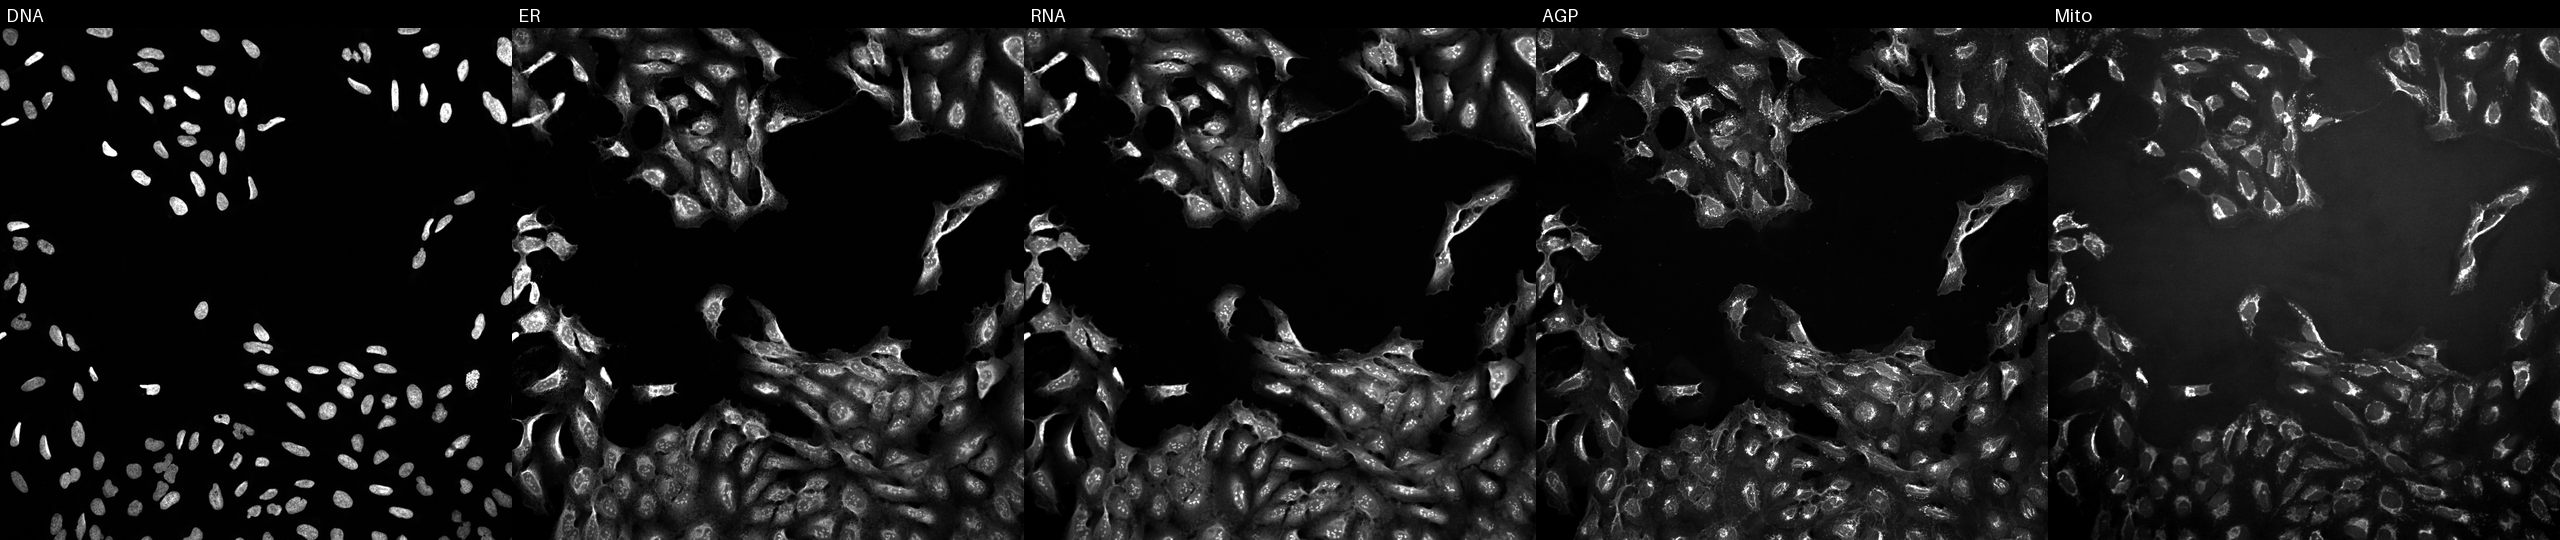
U2OS cells, Cell Painting assay, treated with a small-molecule compound (InChIKey QQGWEXFLMJGCAL-UHFFFAOYSA-N) (JUMP id JCP2022_075182). Channels (left→right): DNA (nuclei); ER (endoplasmic reticulum); RNA (nucleoli and cytoplasmic RNA); AGP (actin cytoskeleton, Golgi, and plasma membrane); Mito (mitochondria). Each panel is percentile-stretched 16-bit fluorescence.